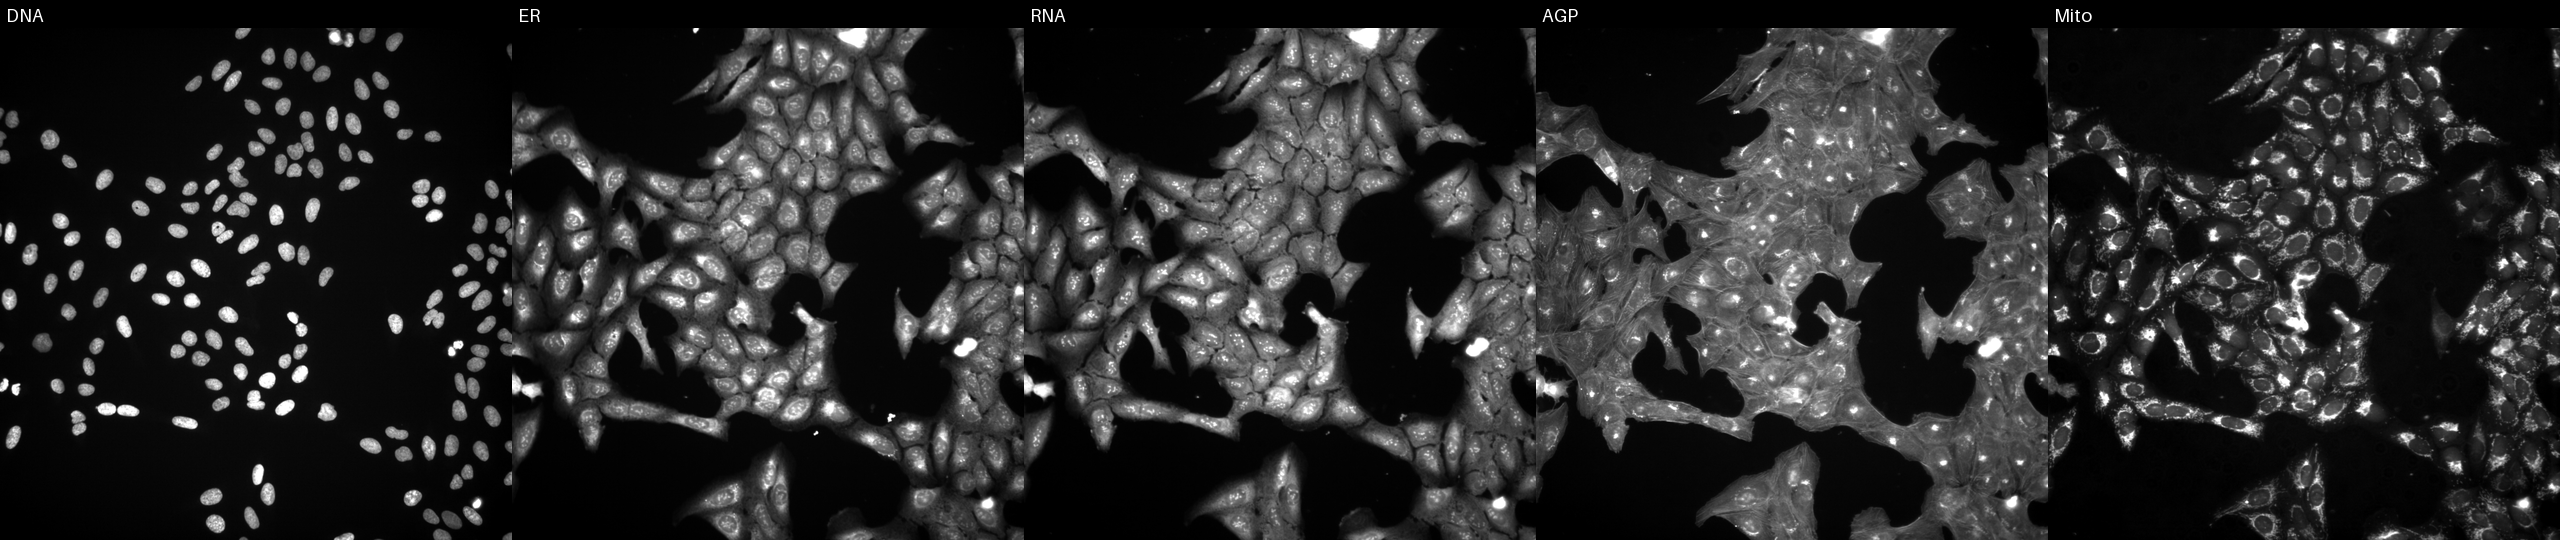
U2OS cells, Cell Painting assay, treated with DMSO vehicle only (negative control) (JUMP id JCP2022_033924). The five panels, left to right, show DNA, ER, RNA, AGP, and Mito. Each panel is percentile-stretched 16-bit fluorescence.